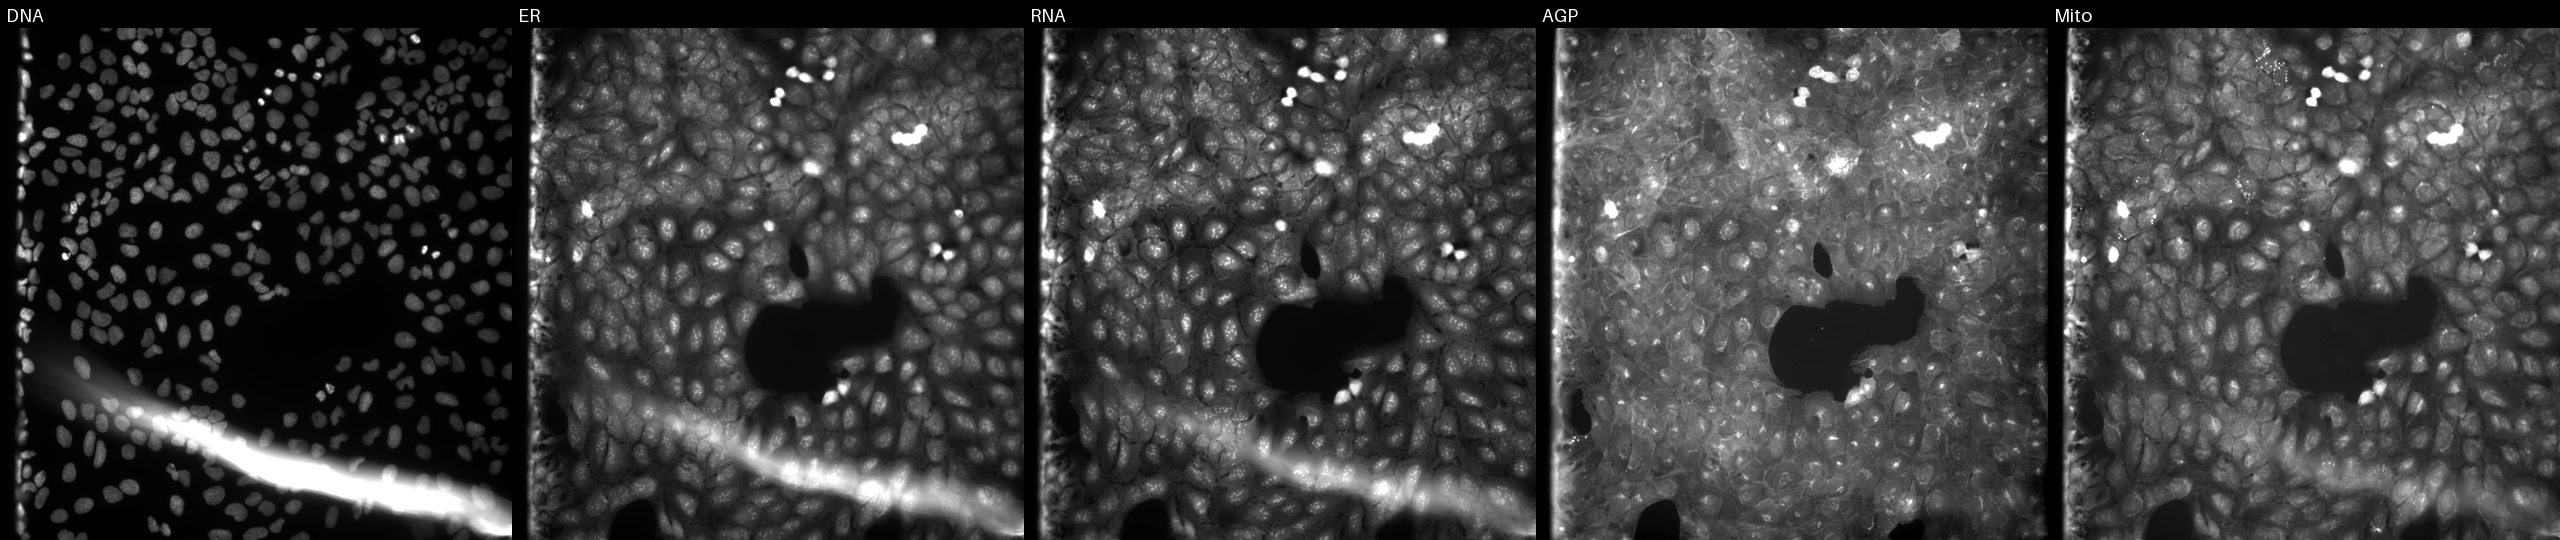
Five-channel Cell Painting image of U2OS cells treated with a small-molecule compound (JUMP id JCP2022_035615). The five panels, left to right, show DNA, ER, RNA, AGP, and Mito. Source 9, plate GR00003382, well L10.